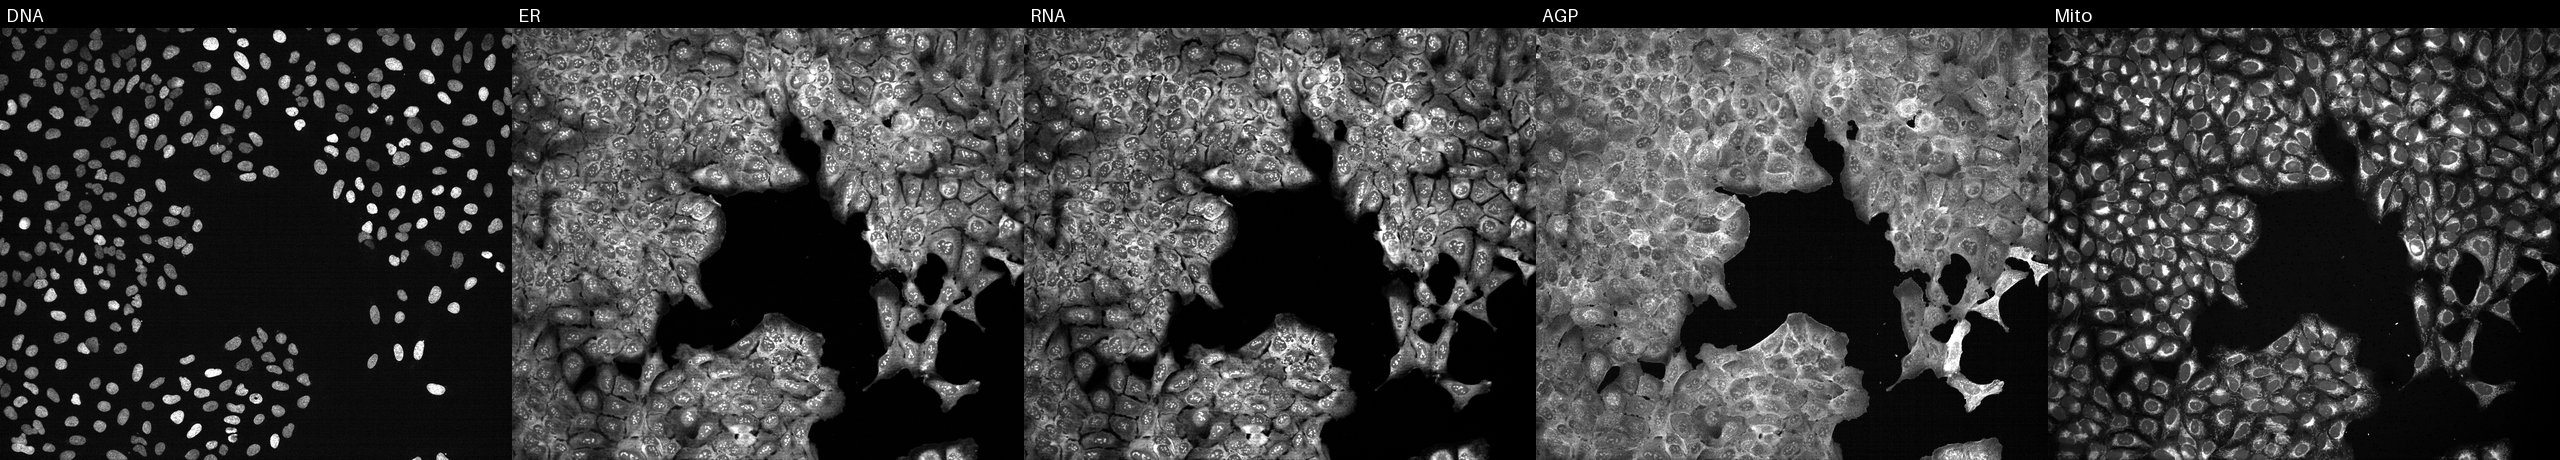
This image strip shows the five Cell Painting channels for a single field of U2OS cells following CRISPR knockout of RAB33A. From left to right: DNA (nuclei); ER (endoplasmic reticulum); RNA (nucleoli and cytoplasmic RNA); AGP (actin cytoskeleton, Golgi, and plasma membrane); Mito (mitochondria).